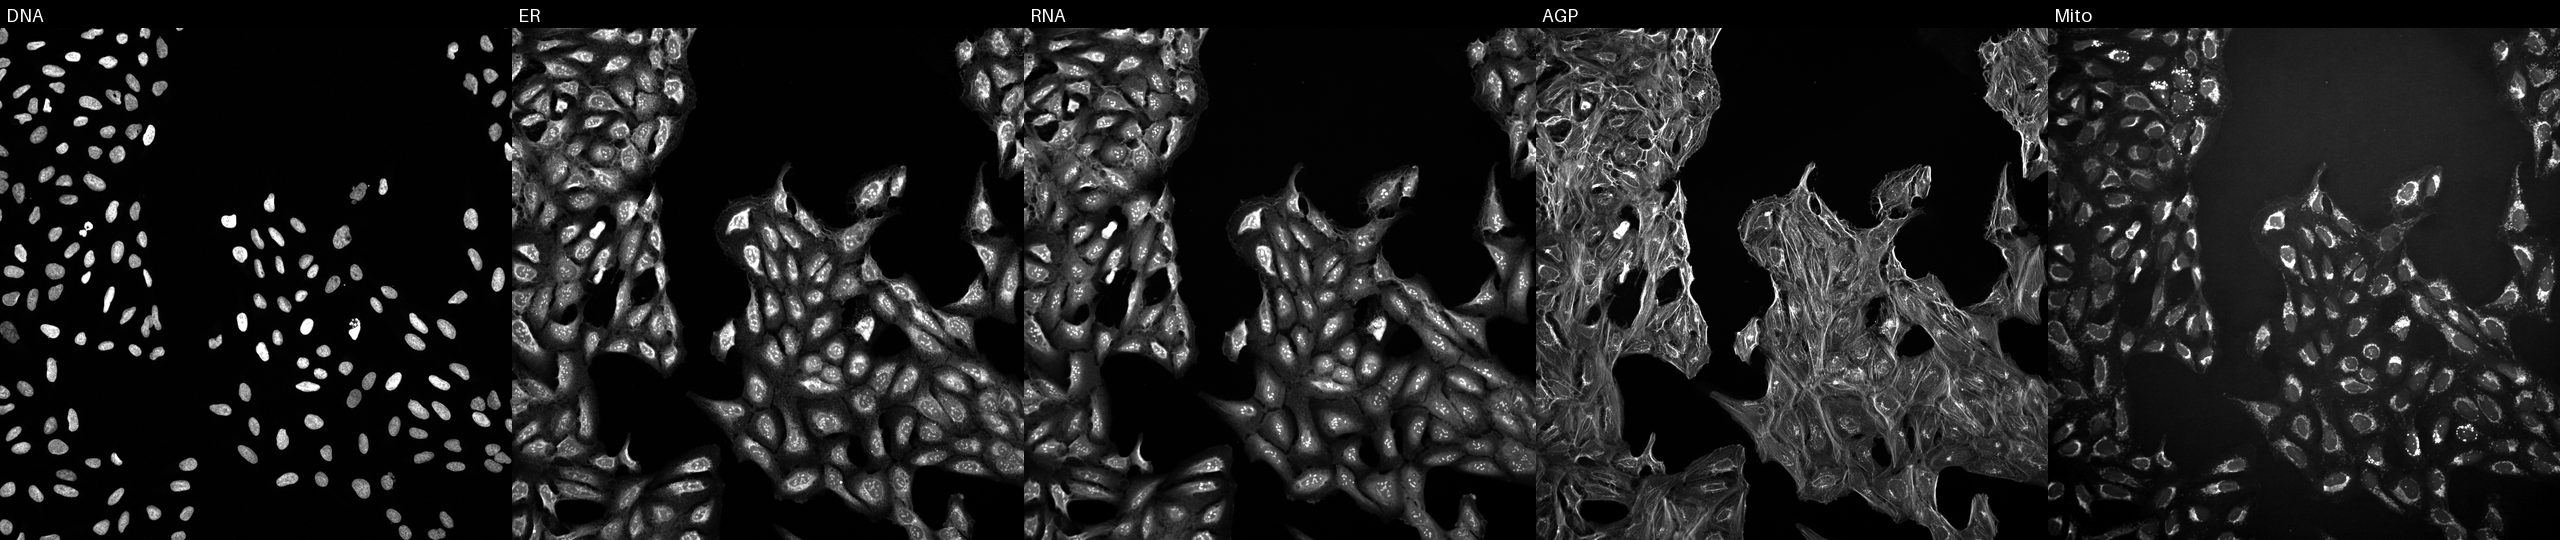
Five-channel Cell Painting image of U2OS cells treated with DMSO vehicle only (negative control). From left to right: DNA, ER, RNA, AGP, and Mito.